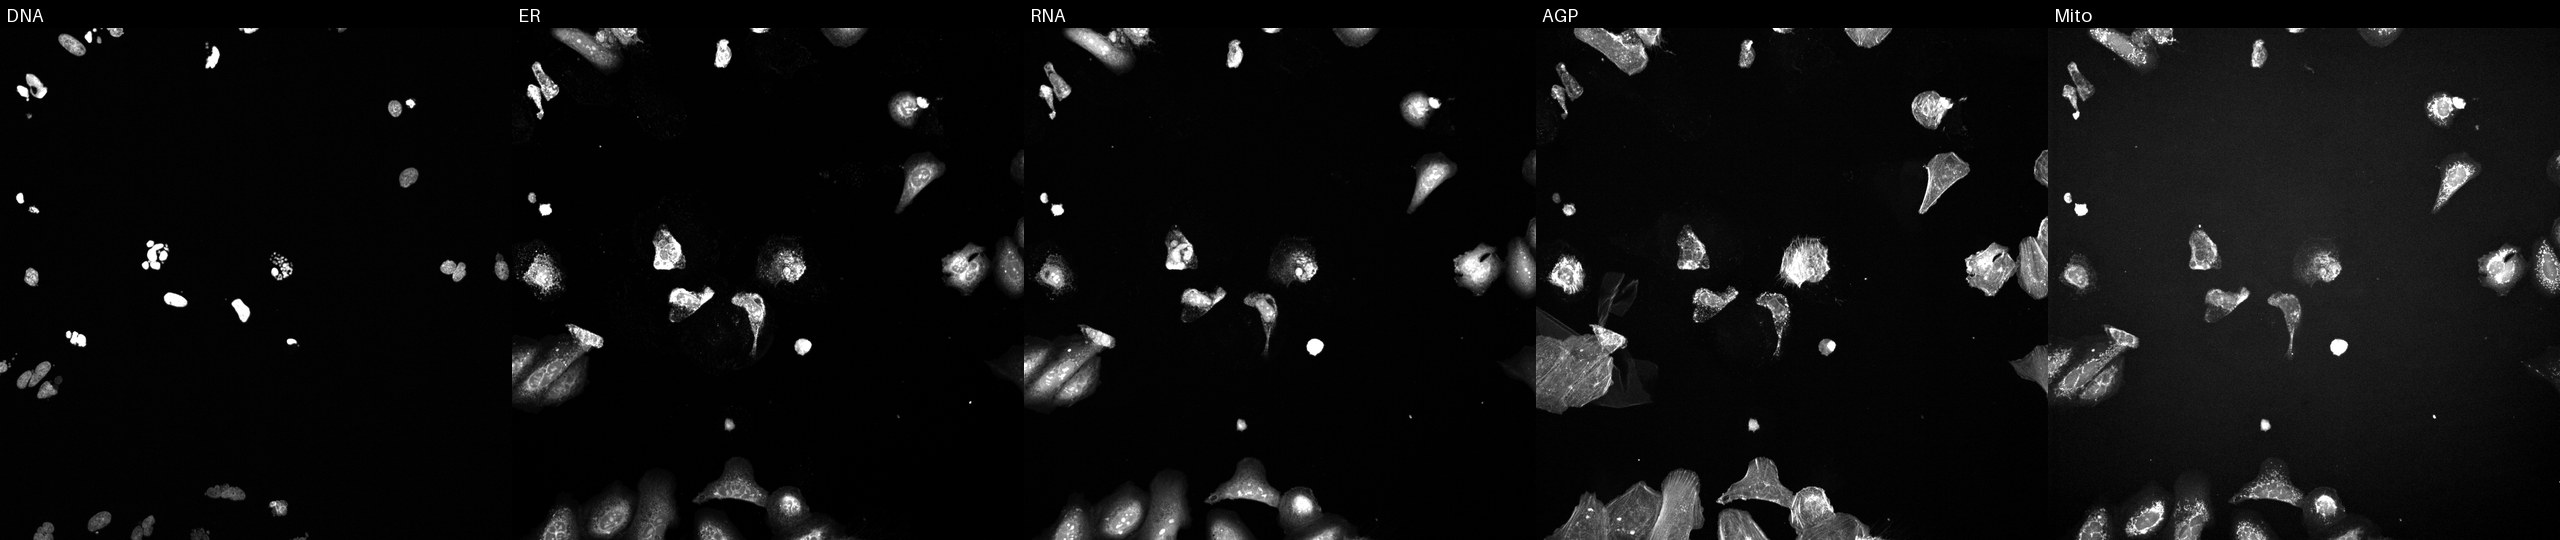
From left to right: Hoechst 33342, concanavalin A, SYTO 14, phalloidin and WGA, MitoTracker. U2OS osteosarcoma cells treated with a small-molecule compound. Cell Painting assay, JUMP-CP dataset. Source 6, plate 110000293082, well F13.